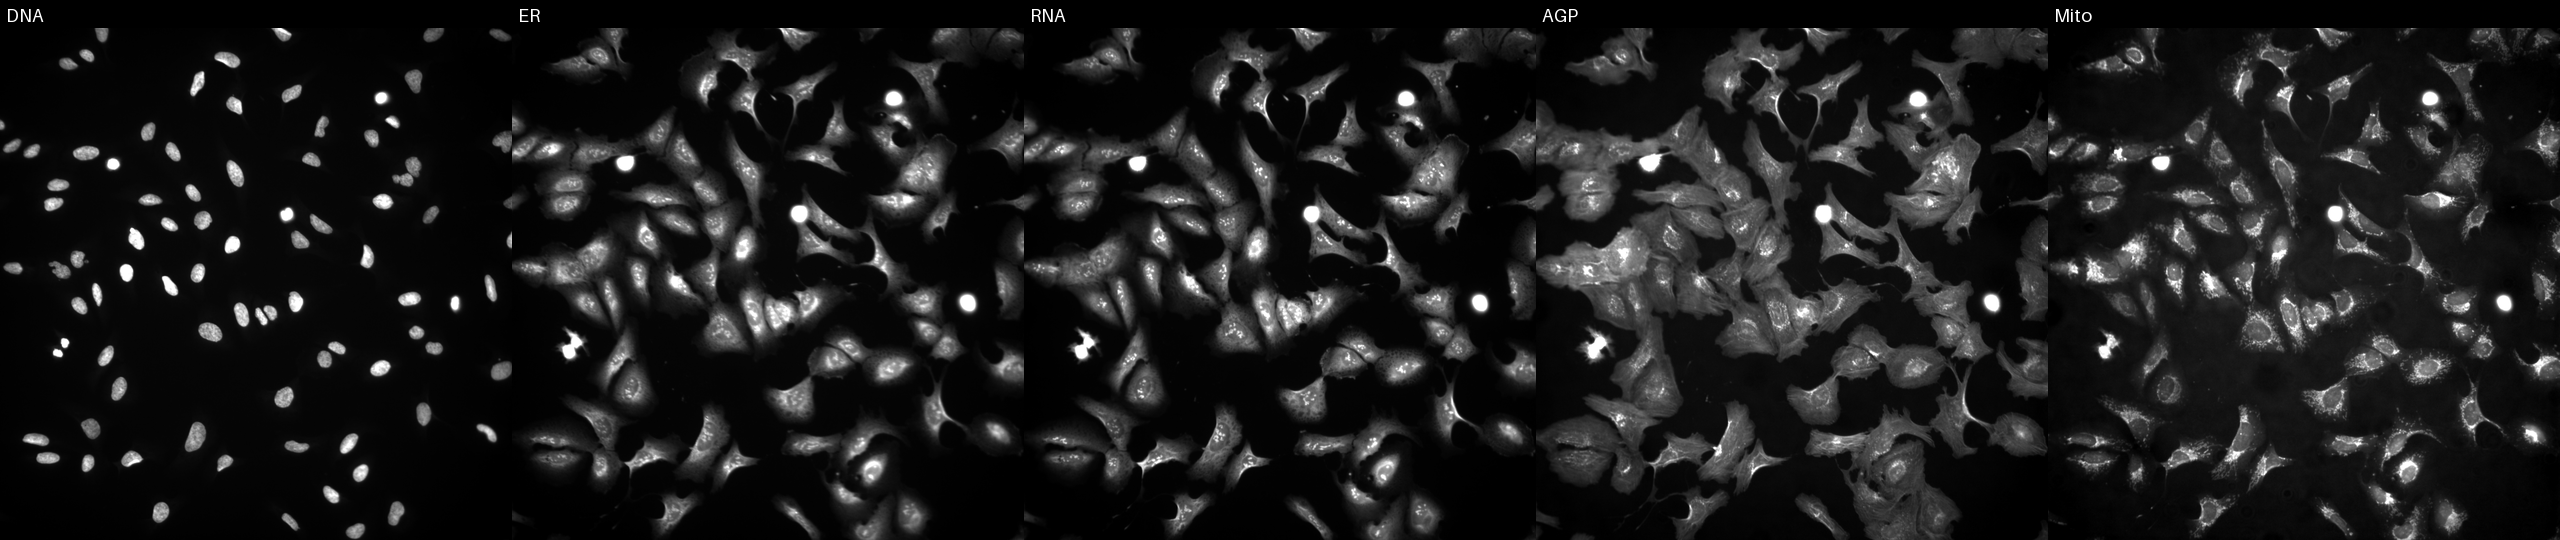
JUMP Cell Painting — ORF plate. U2OS cells transduced with an ORF construct for KRTAP3-1 (JUMP id JCP2022_904033). Panels show, left to right, Hoechst 33342, concanavalin A, SYTO 14, phalloidin and WGA, MitoTracker.